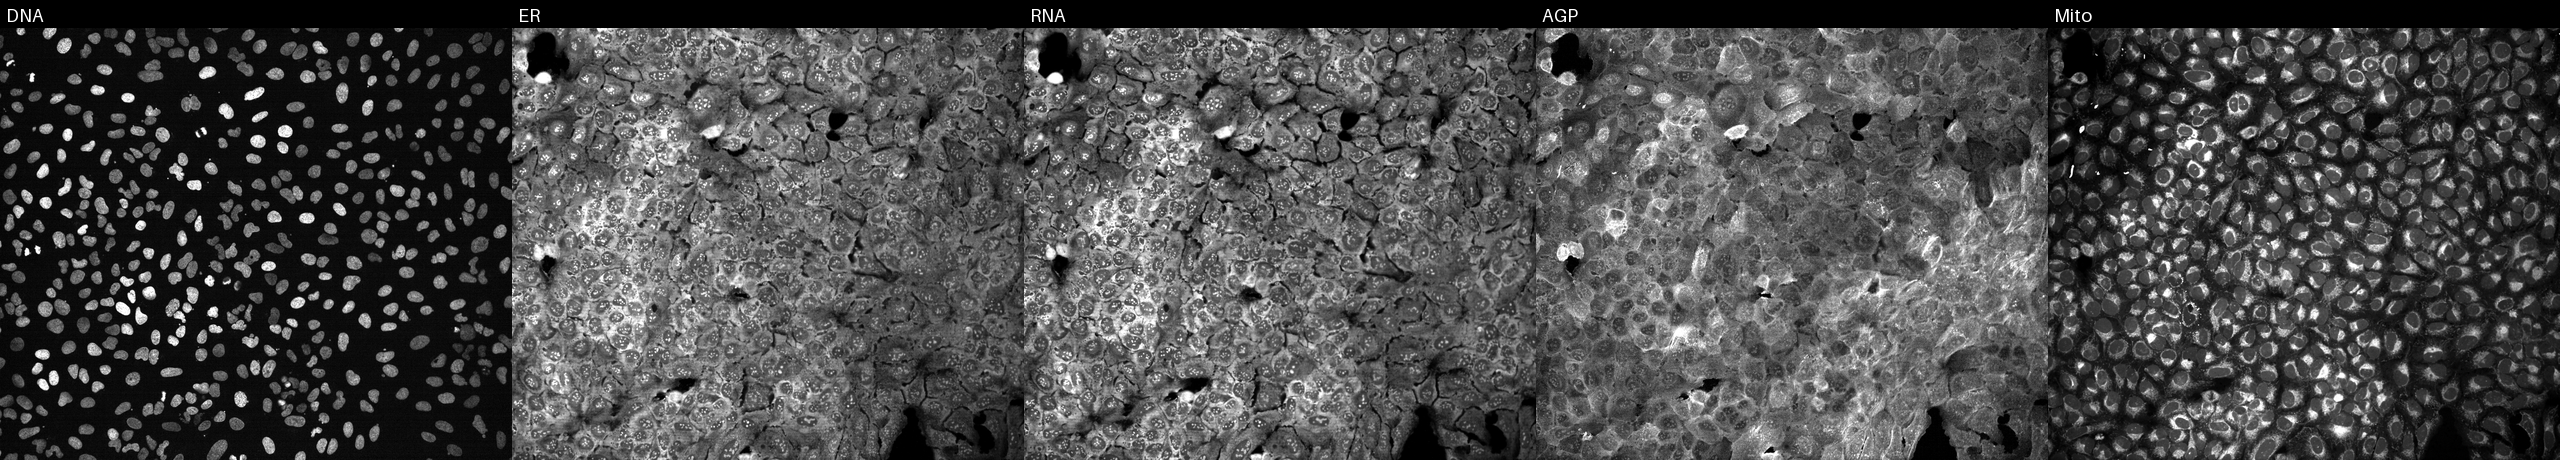
U2OS cells, Cell Painting assay, following CRISPR knockout of CD160 (JUMP id JCP2022_801145). From left to right: DNA (nuclei); ER (endoplasmic reticulum); RNA (nucleoli and cytoplasmic RNA); AGP (actin cytoskeleton, Golgi, and plasma membrane); Mito (mitochondria). Each panel is percentile-stretched 16-bit fluorescence. Source 13, plate CP-CC9-R2-01, well G22.